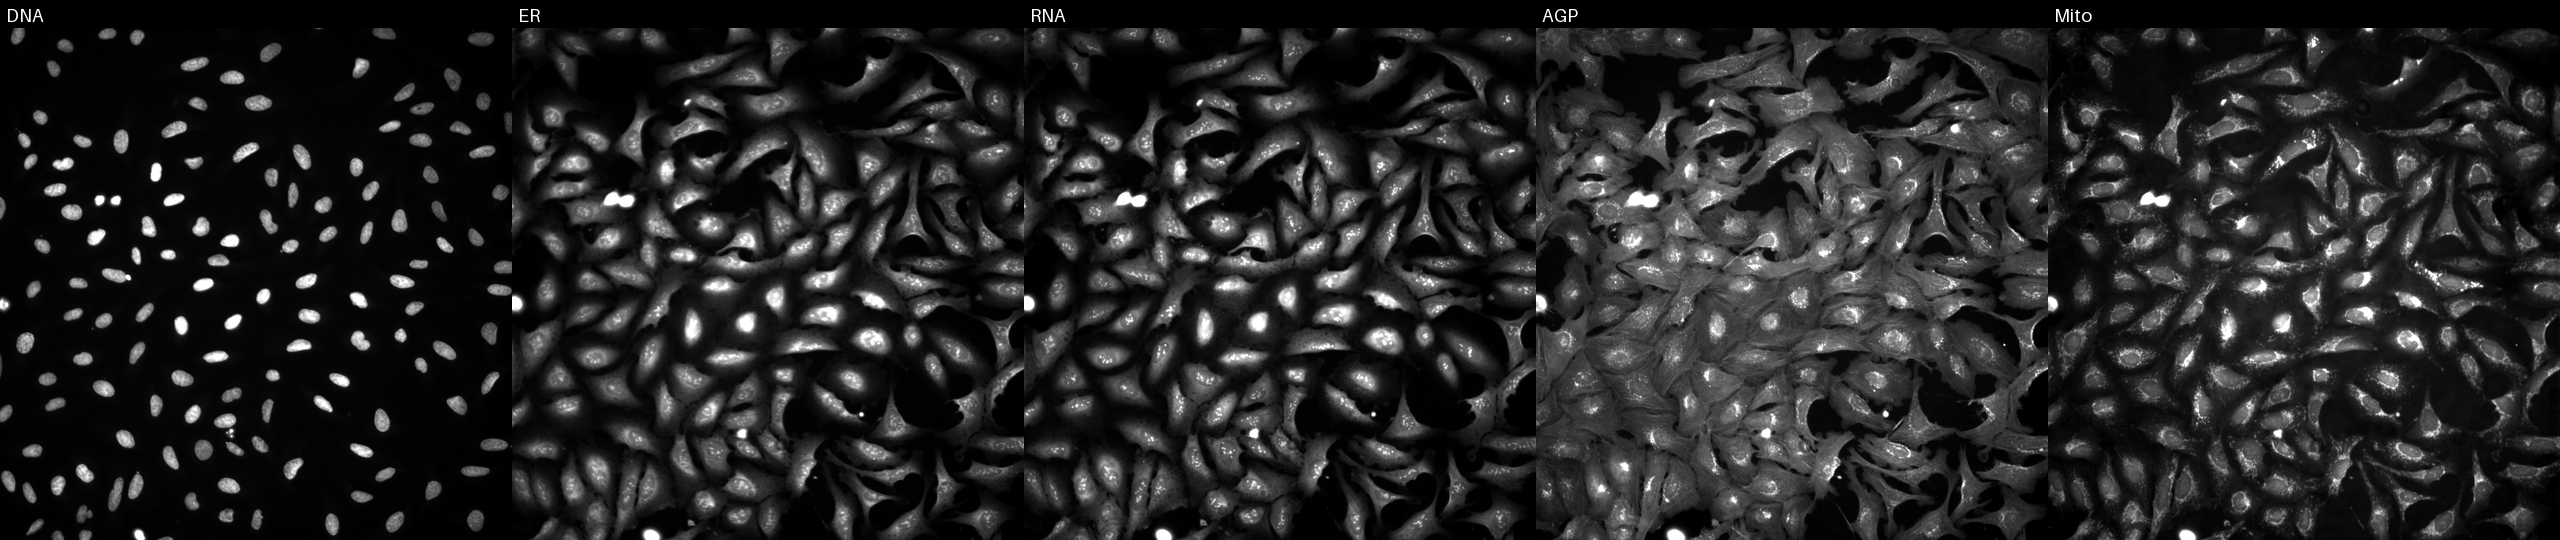
U2OS cells, Cell Painting assay, expressing LacZ (ORF negative control). Panels show, left to right, DNA (nuclei); ER (endoplasmic reticulum); RNA (nucleoli and cytoplasmic RNA); AGP (actin cytoskeleton, Golgi, and plasma membrane); Mito (mitochondria). Each panel is percentile-stretched 16-bit fluorescence. Source 4, plate BR00123945, well D03.